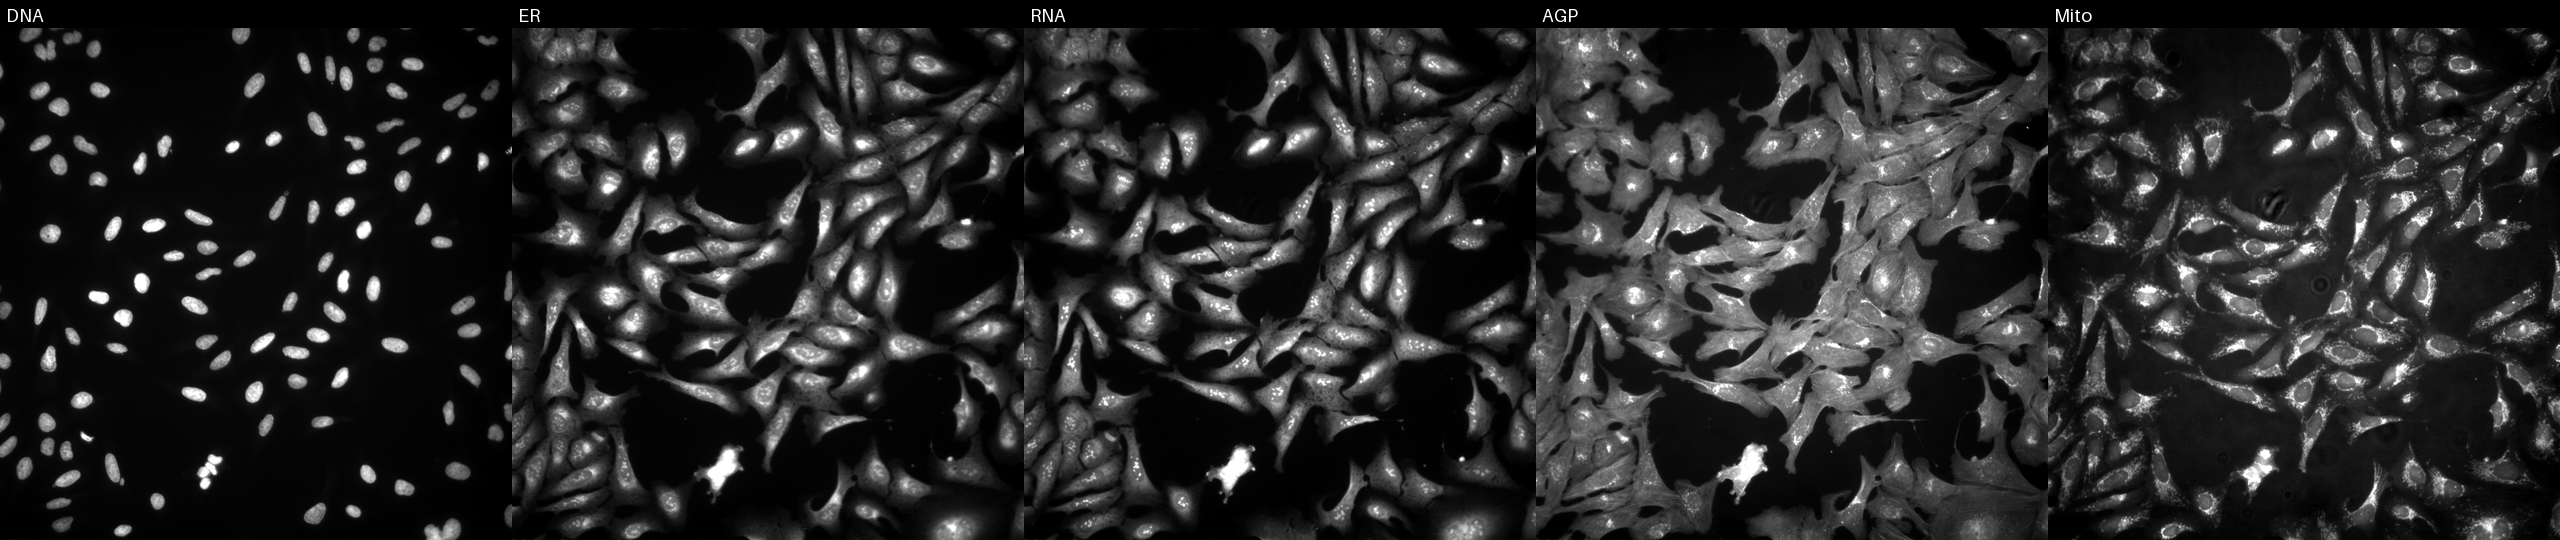
Five-channel Cell Painting image of U2OS cells transduced with an ORF construct for CSTA (JUMP id JCP2022_905669). Panels show, left to right, Hoechst 33342, concanavalin A, SYTO 14, phalloidin and WGA, MitoTracker. Source 4, plate BR00123509, well N21.